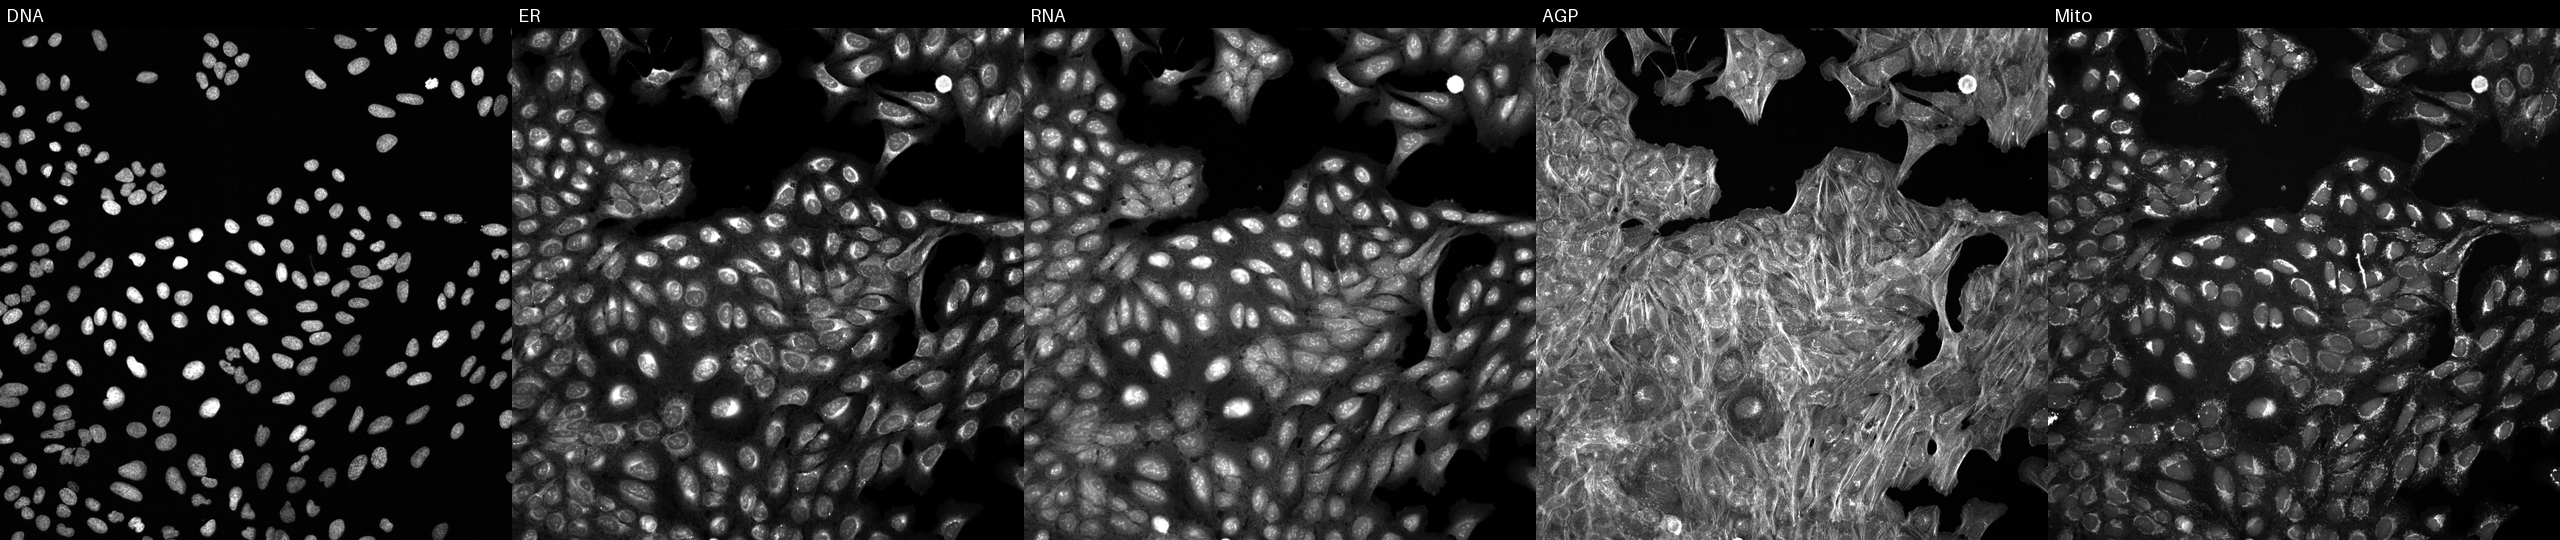
The five panels, left to right, show DNA (nuclei); ER (endoplasmic reticulum); RNA (nucleoli and cytoplasmic RNA); AGP (actin cytoskeleton, Golgi, and plasma membrane); Mito (mitochondria). U2OS osteosarcoma cells exposed to a small-molecule compound (InChIKey JYLNVJYYQQXNEK-UHFFFAOYSA-N) [SMILES: NCC(CS(=O)(=O)O)c1ccc(Cl)cc1]. Cell Painting assay, JUMP-CP dataset. Source 6, plate 110000294901, well I03.